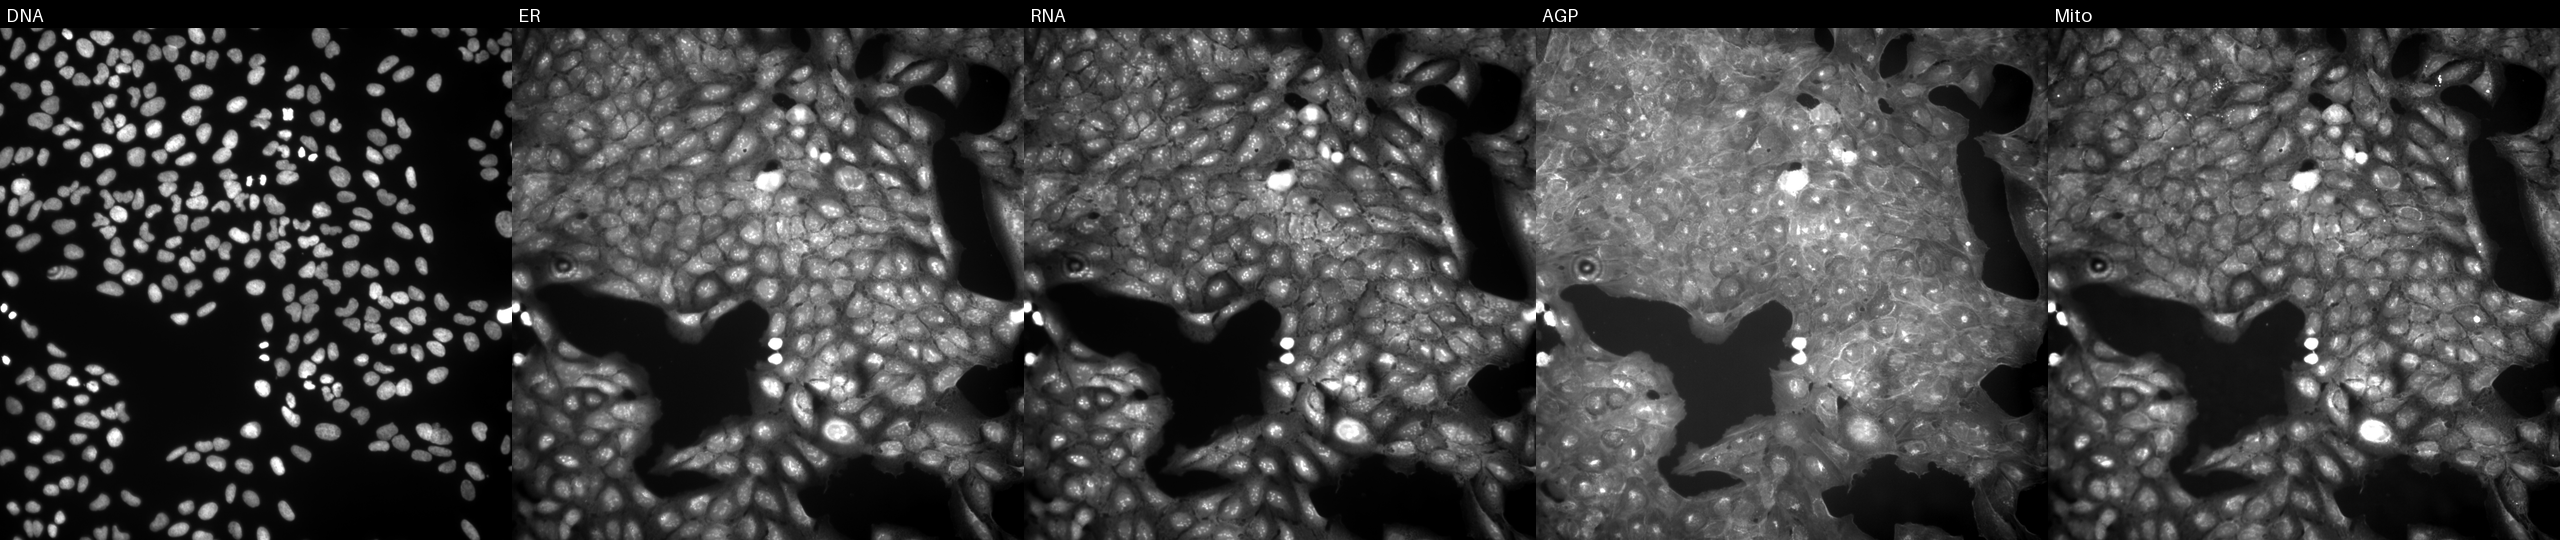
JUMP Cell Painting — COMPOUND plate. U2OS cells treated with a small-molecule compound (JUMP id JCP2022_107360). Panels show, left to right, Hoechst 33342, concanavalin A, SYTO 14, phalloidin and WGA, MitoTracker.